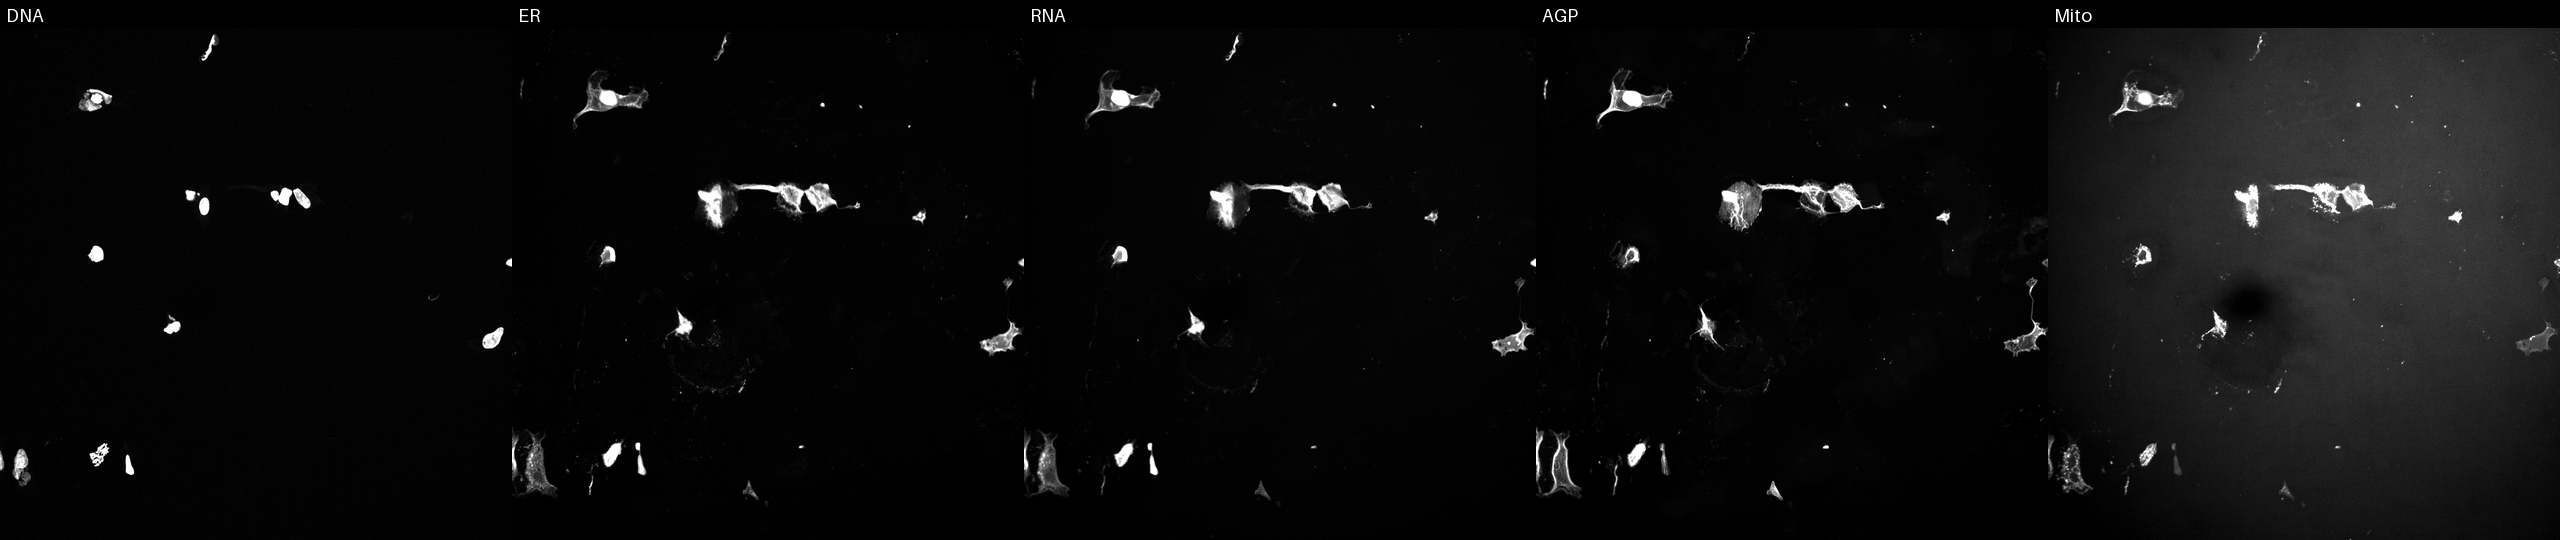
Channels (left→right): Hoechst 33342, concanavalin A, SYTO 14, phalloidin and WGA, MitoTracker. U2OS osteosarcoma cells exposed to a small-molecule compound (InChIKey VSVFLGPUZJTBSD-UHFFFAOYSA-N). Cell Painting assay, JUMP-CP dataset. Source 10, plate Dest210726-160150, well D02.